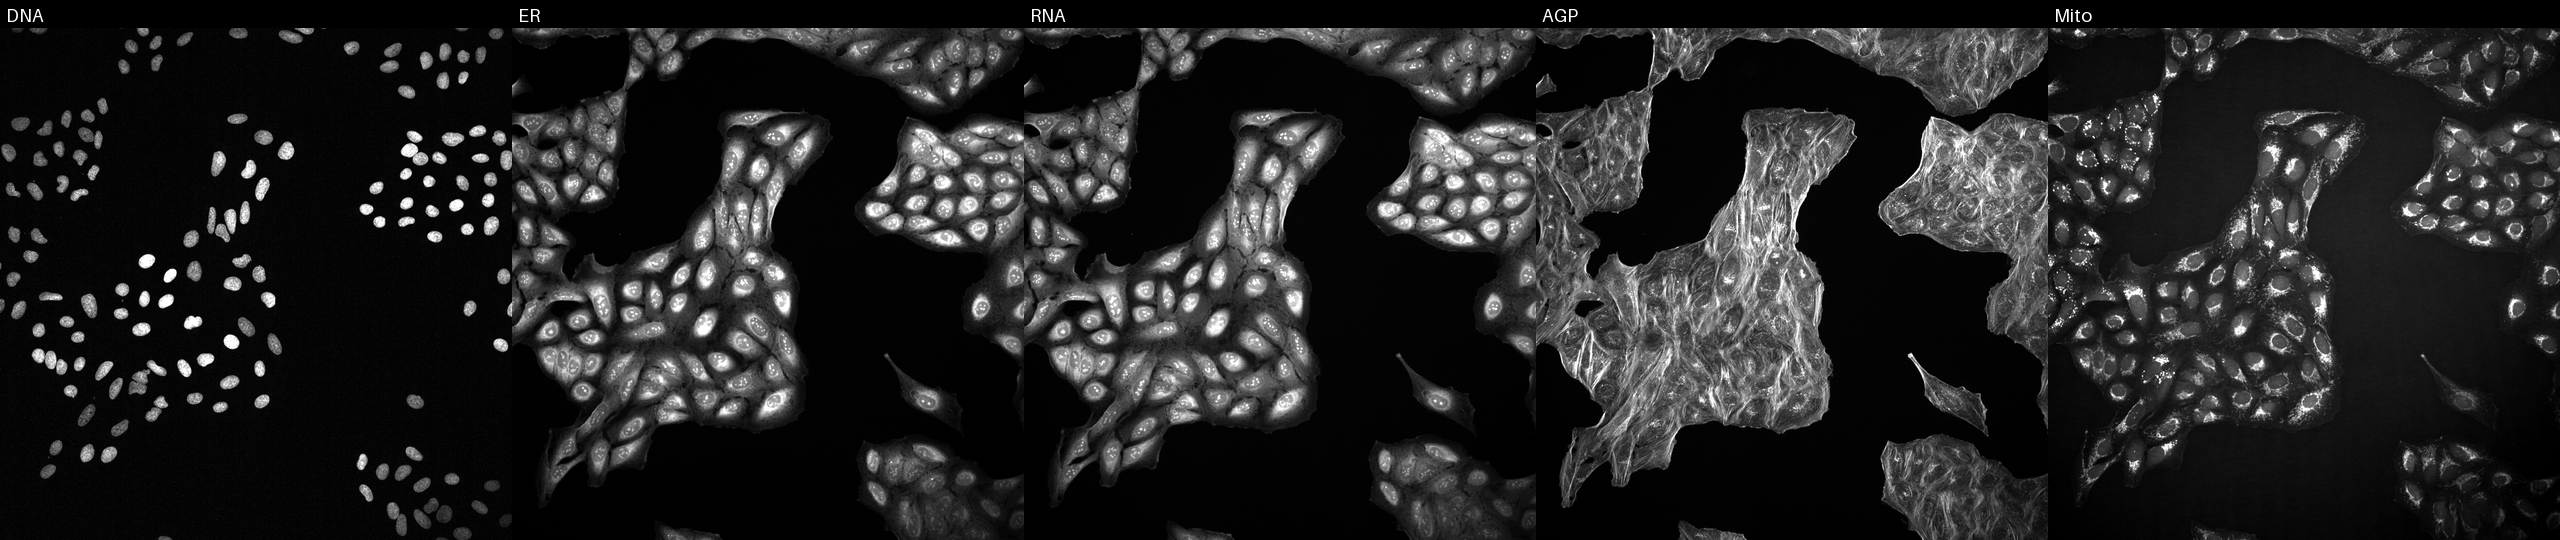
High-content fluorescence microscopy (Cell Painting). Cell line: U2OS. Perturbation: with an unidentified perturbation (not annotated in JUMP metadata). From left to right: DNA, ER, RNA, AGP, and Mito.